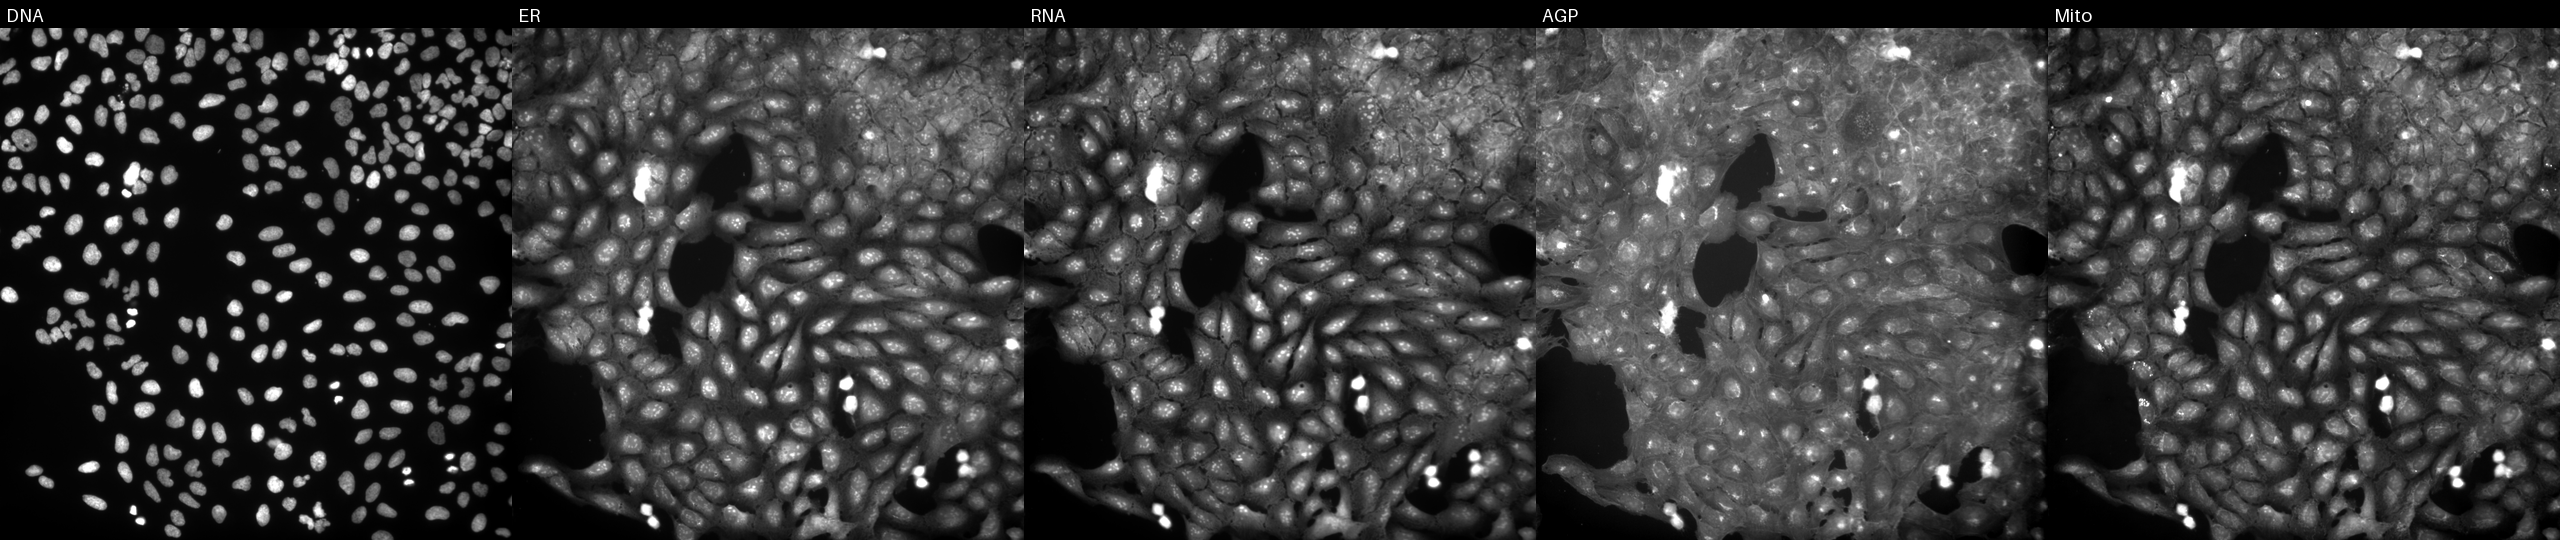
High-content fluorescence microscopy (Cell Painting). Cell line: U2OS. Perturbation: exposed to a small-molecule compound (JUMP id JCP2022_062656). The five panels, left to right, show Hoechst 33342, concanavalin A, SYTO 14, phalloidin and WGA, MitoTracker.